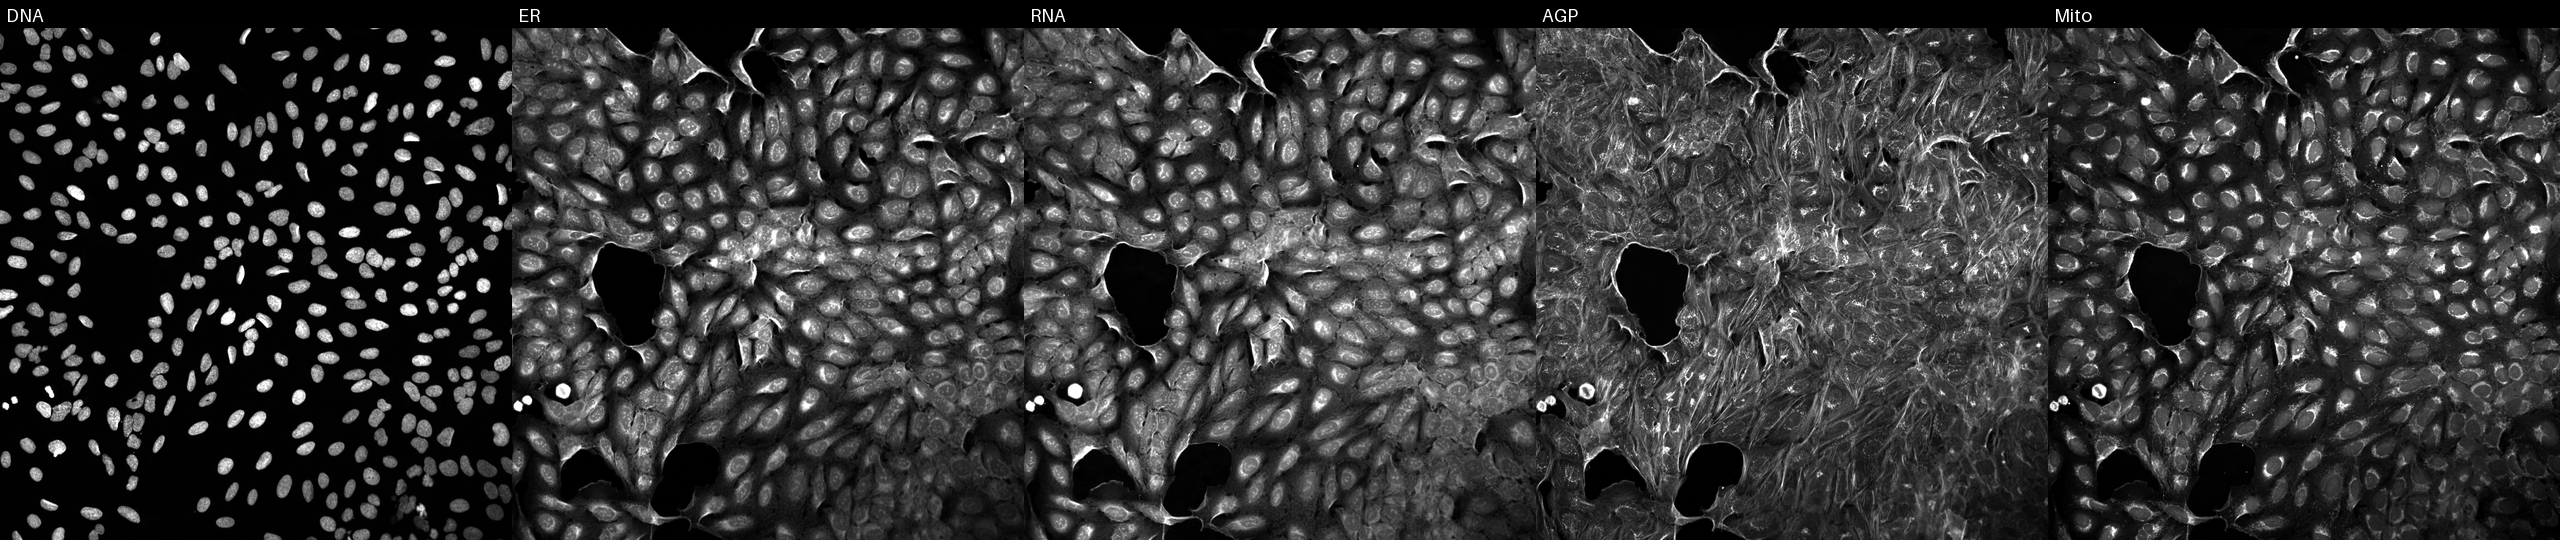
From left to right: DNA, ER, RNA, AGP, and Mito. U2OS osteosarcoma cells exposed to a small-molecule compound (InChIKey NYNZQNWKBKUAII-UHFFFAOYSA-N) [SMILES: O=C(Nc1cnn2ccc(N3CCCC3c3cc(F)ccc3F)nc12)N1CCC(O)C1]. Cell Painting assay, JUMP-CP dataset. Source 5, plate ACPJUM051, well O21.